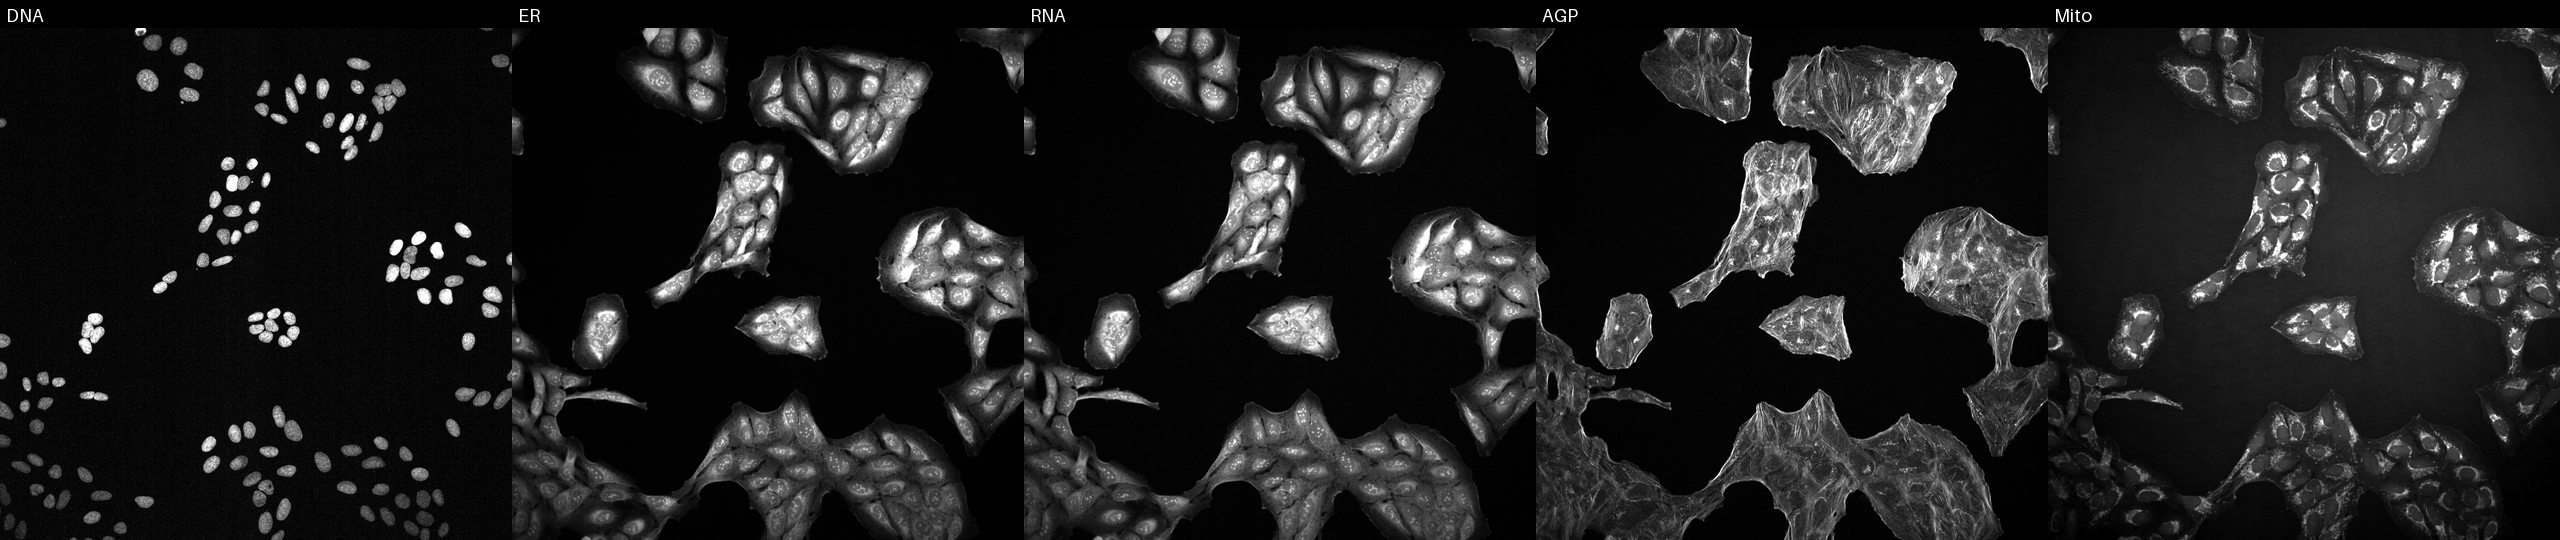
This image strip shows the five Cell Painting channels for a single field of U2OS cells exposed to a small-molecule compound [SMILES: O=c1n(CCCN2CCN(c3cccc(Cl)c3)CC2)nc2ccccn12]. The five panels, left to right, show DNA (nuclei); ER (endoplasmic reticulum); RNA (nucleoli and cytoplasmic RNA); AGP (actin cytoskeleton, Golgi, and plasma membrane); Mito (mitochondria).